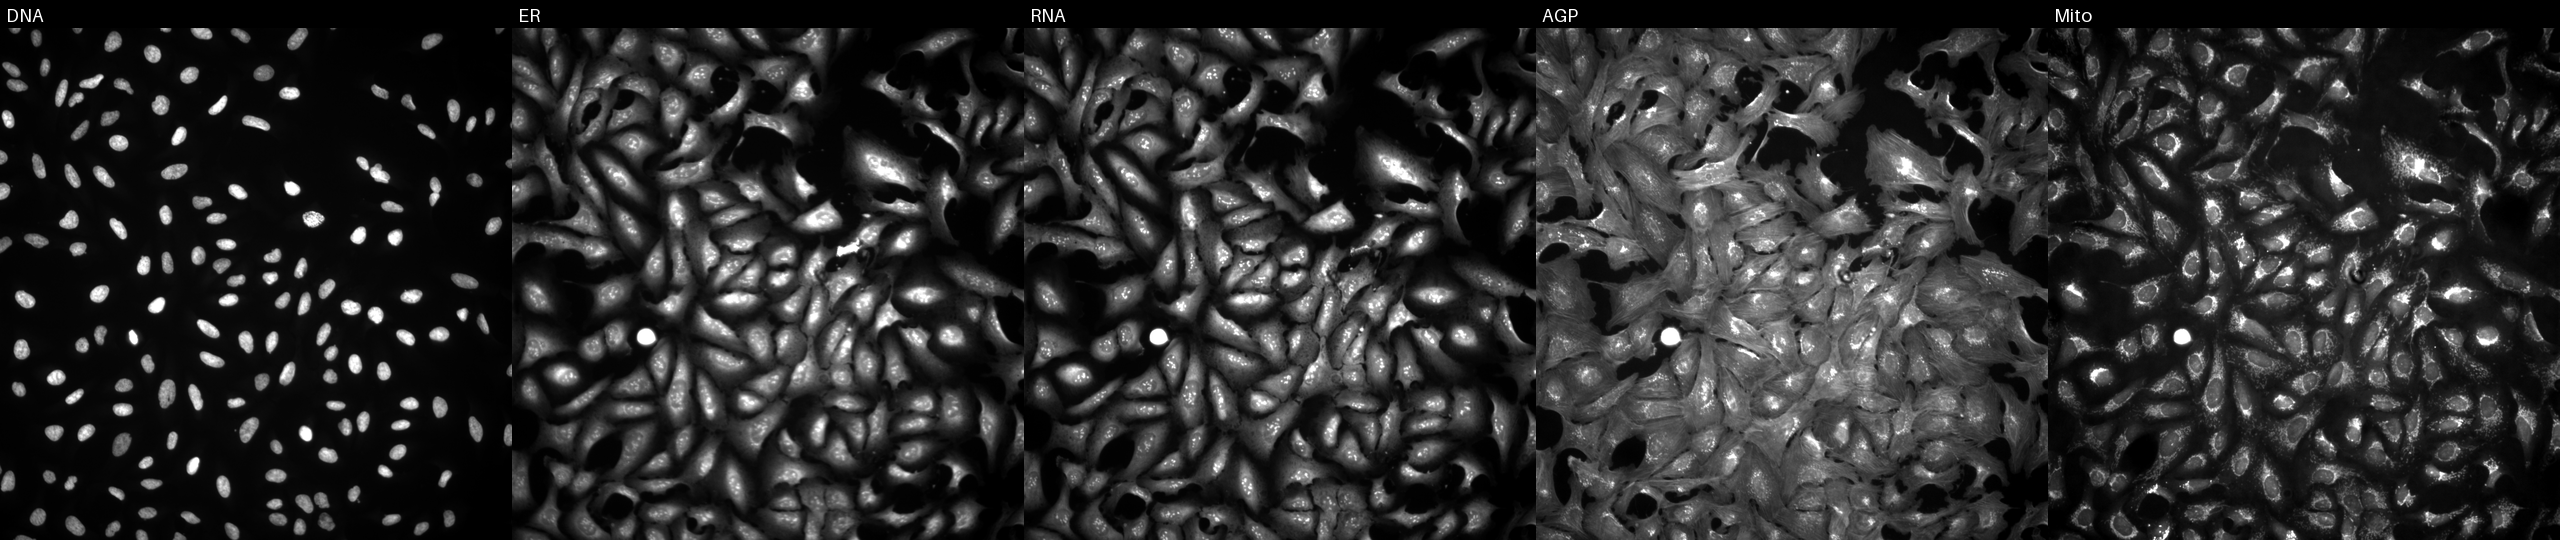
High-content fluorescence microscopy (Cell Painting). Cell line: U2OS. Perturbation: with CDC42EP2 overexpressed (ORF). From left to right: Hoechst 33342, concanavalin A, SYTO 14, phalloidin and WGA, MitoTracker. Source 4, plate BR00124784, well A03.